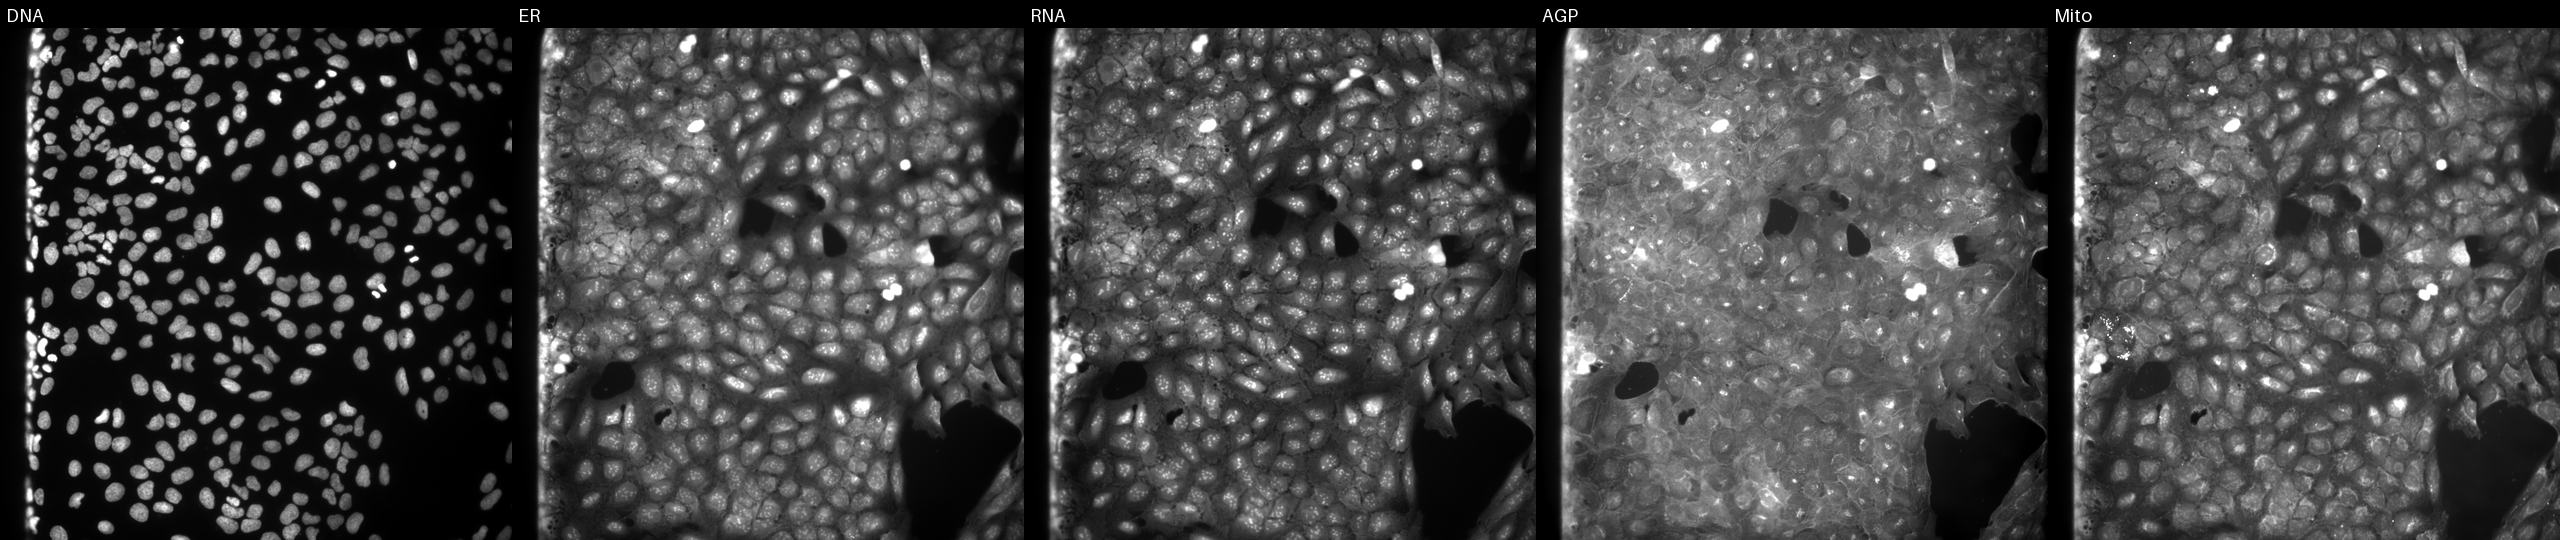
JUMP Cell Painting — COMPOUND plate. U2OS cells exposed to a small-molecule compound (InChIKey AILDWCAZEJDLRS-UHFFFAOYSA-N) (JUMP id JCP2022_001604). Panels show, left to right, DNA, ER, RNA, AGP, and Mito.